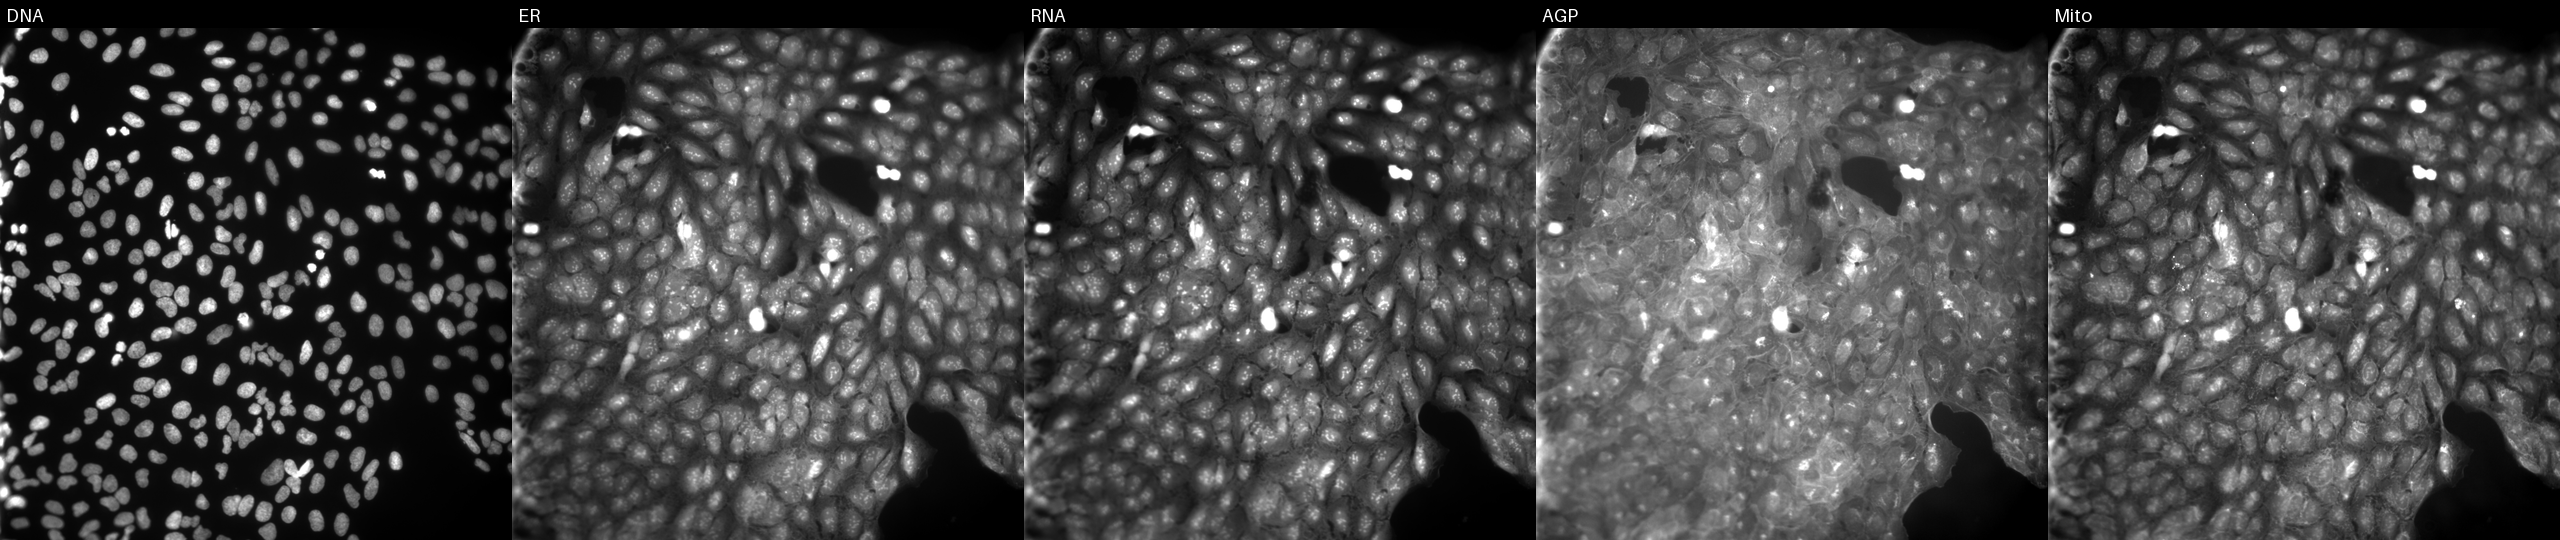
JUMP Cell Painting — COMPOUND plate. U2OS cells exposed to DMSO alone as a negative control. The five panels, left to right, show DNA (nuclei); ER (endoplasmic reticulum); RNA (nucleoli and cytoplasmic RNA); AGP (actin cytoskeleton, Golgi, and plasma membrane); Mito (mitochondria).